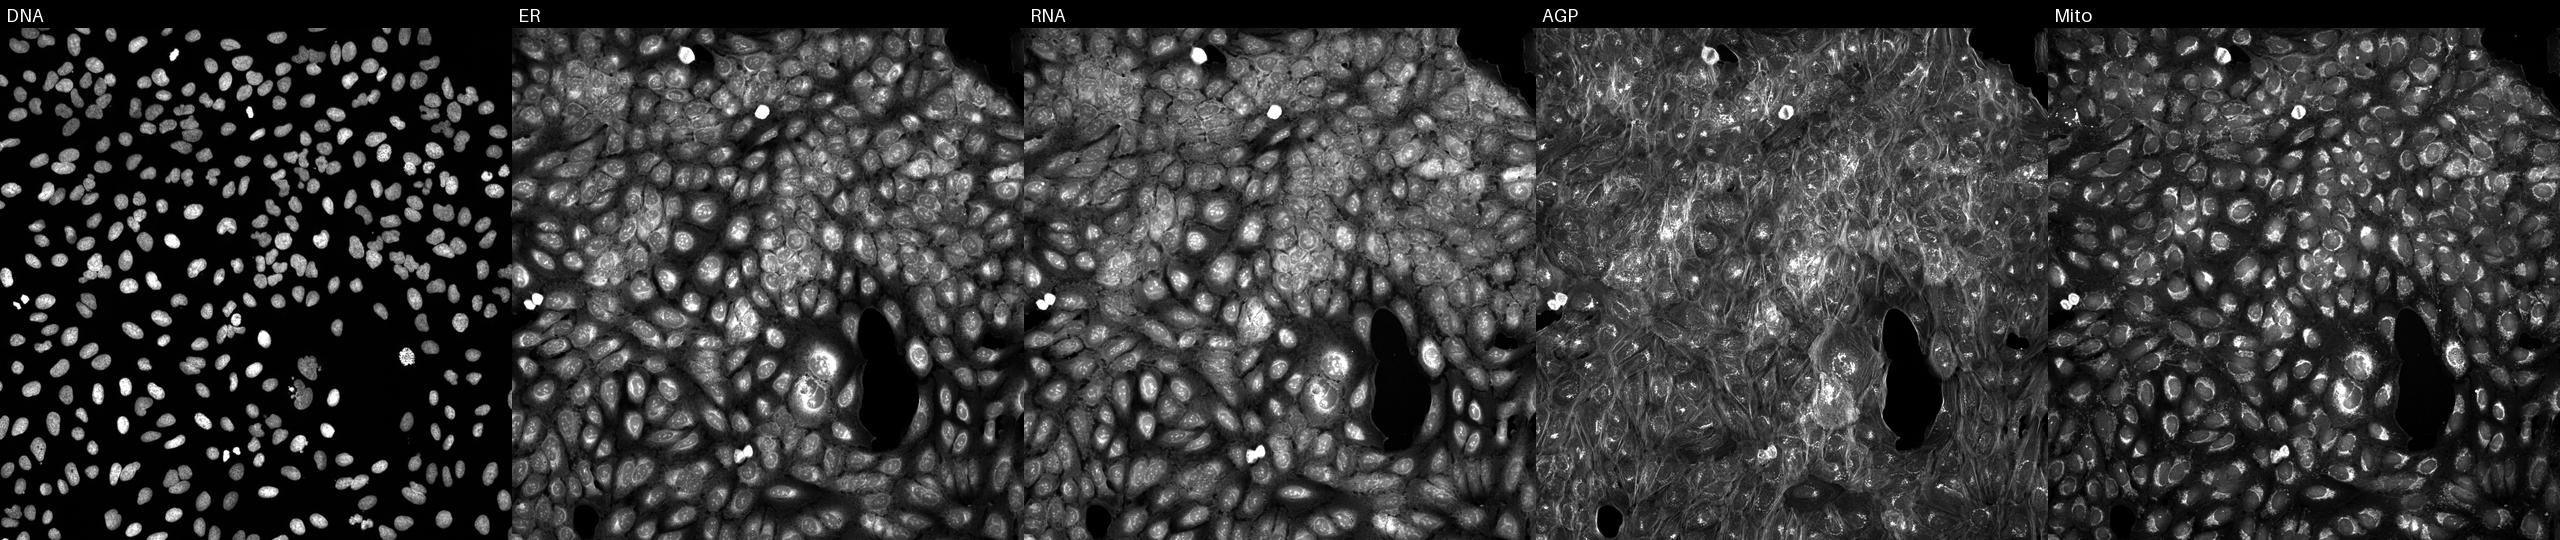
U2OS cells, Cell Painting assay, perturbed with a small-molecule compound (InChIKey UGYXPZQILZRKJJ-UHFFFAOYSA-N). Panels show, left to right, Hoechst 33342, concanavalin A, SYTO 14, phalloidin and WGA, MitoTracker. Each panel is percentile-stretched 16-bit fluorescence. Source 5, plate ACPJUM032, well D23.